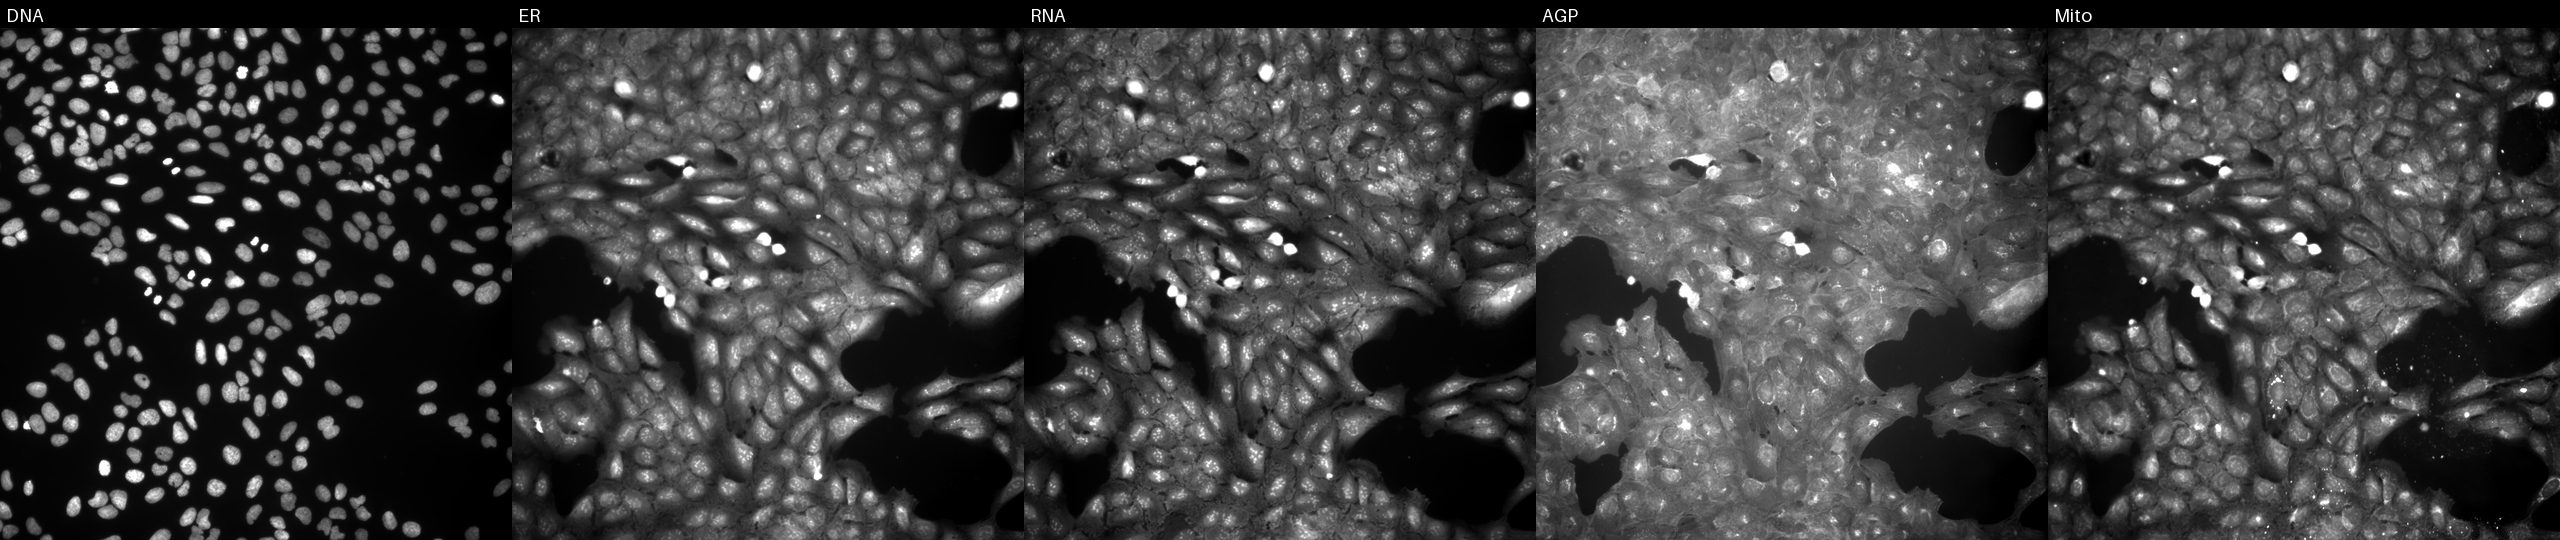
Five-channel Cell Painting image of U2OS cells treated with a small-molecule compound (JUMP id JCP2022_071743). From left to right: DNA, ER, RNA, AGP, and Mito. Source 9, plate GR00003381, well G30.